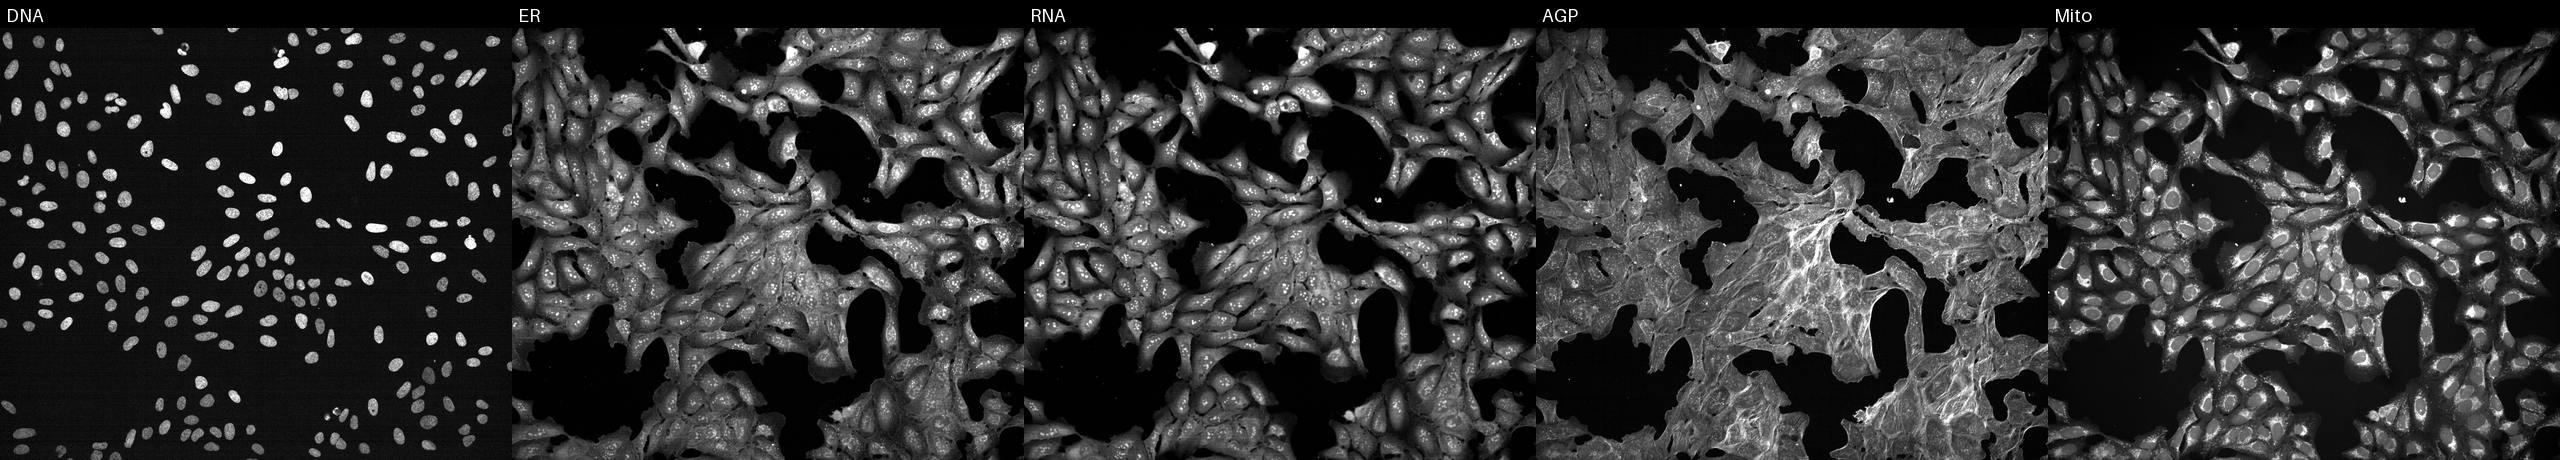
JUMP Cell Painting — TARGET2 plate. U2OS cells exposed to a small-molecule compound (InChIKey ZESFDAKNYJQYKO-UHFFFAOYSA-N) (JUMP id JCP2022_112828). Channels (left→right): DNA, ER, RNA, AGP, and Mito.